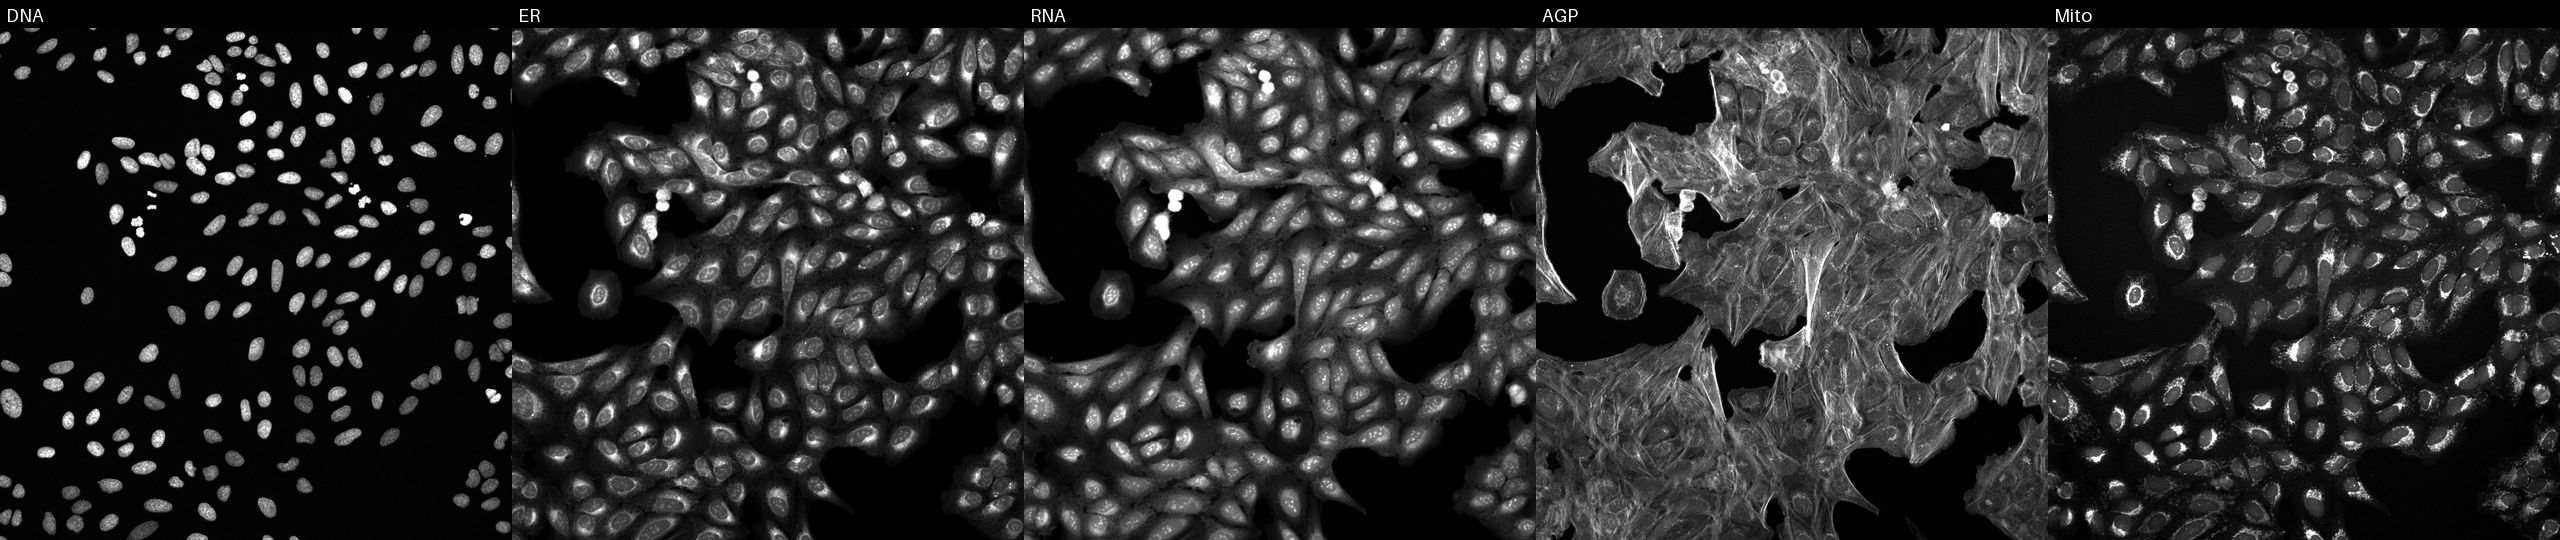
The five panels, left to right, show DNA (nuclei); ER (endoplasmic reticulum); RNA (nucleoli and cytoplasmic RNA); AGP (actin cytoskeleton, Golgi, and plasma membrane); Mito (mitochondria). U2OS osteosarcoma cells treated with DMSO vehicle only (negative control) (JUMP id JCP2022_033924). Cell Painting assay, JUMP-CP dataset. Source 6, plate 110000293081, well E01.